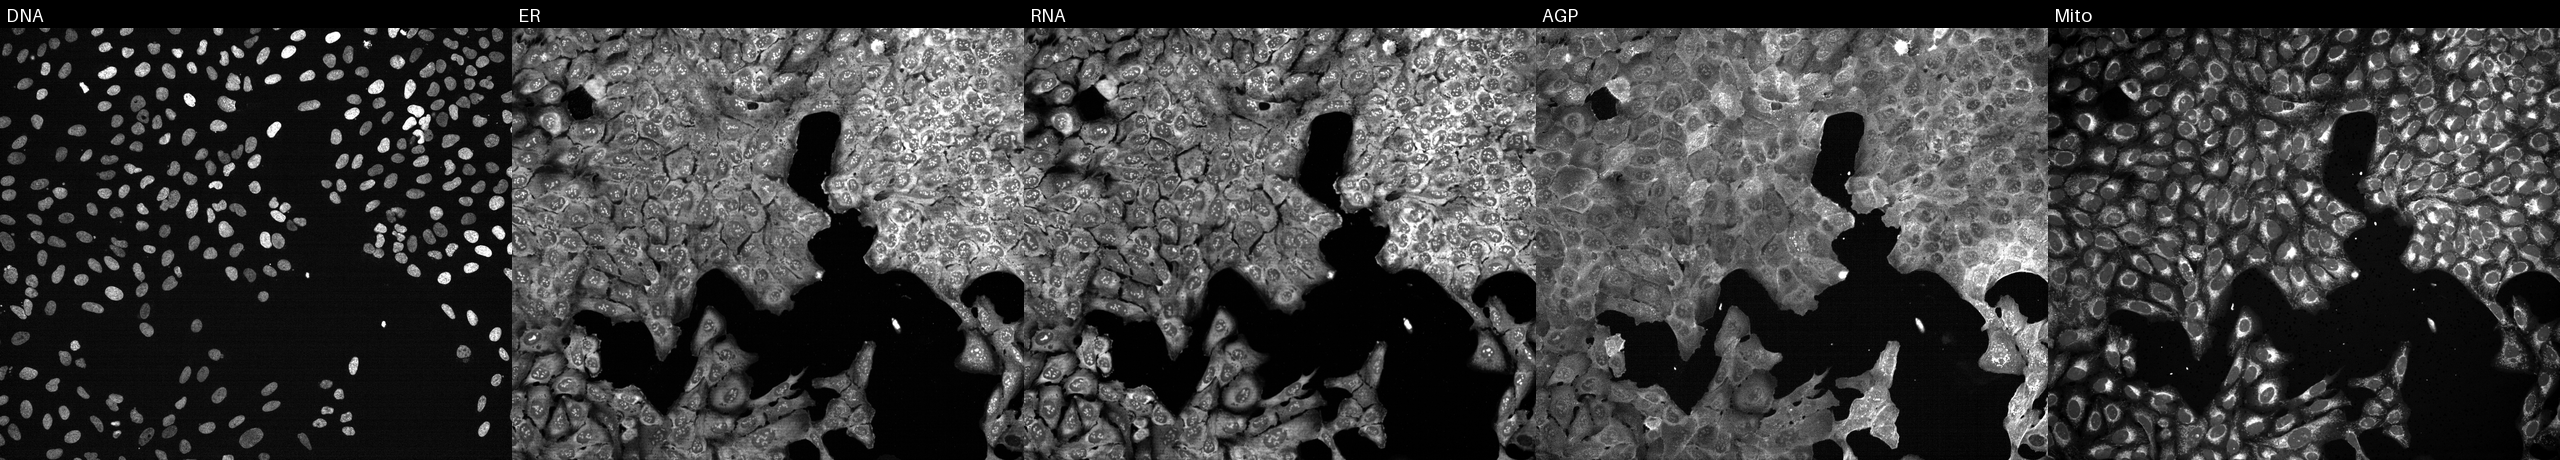
Channels (left→right): DNA (nuclei); ER (endoplasmic reticulum); RNA (nucleoli and cytoplasmic RNA); AGP (actin cytoskeleton, Golgi, and plasma membrane); Mito (mitochondria). U2OS osteosarcoma cells with VAV3 knocked out by CRISPR. Cell Painting assay, JUMP-CP dataset.